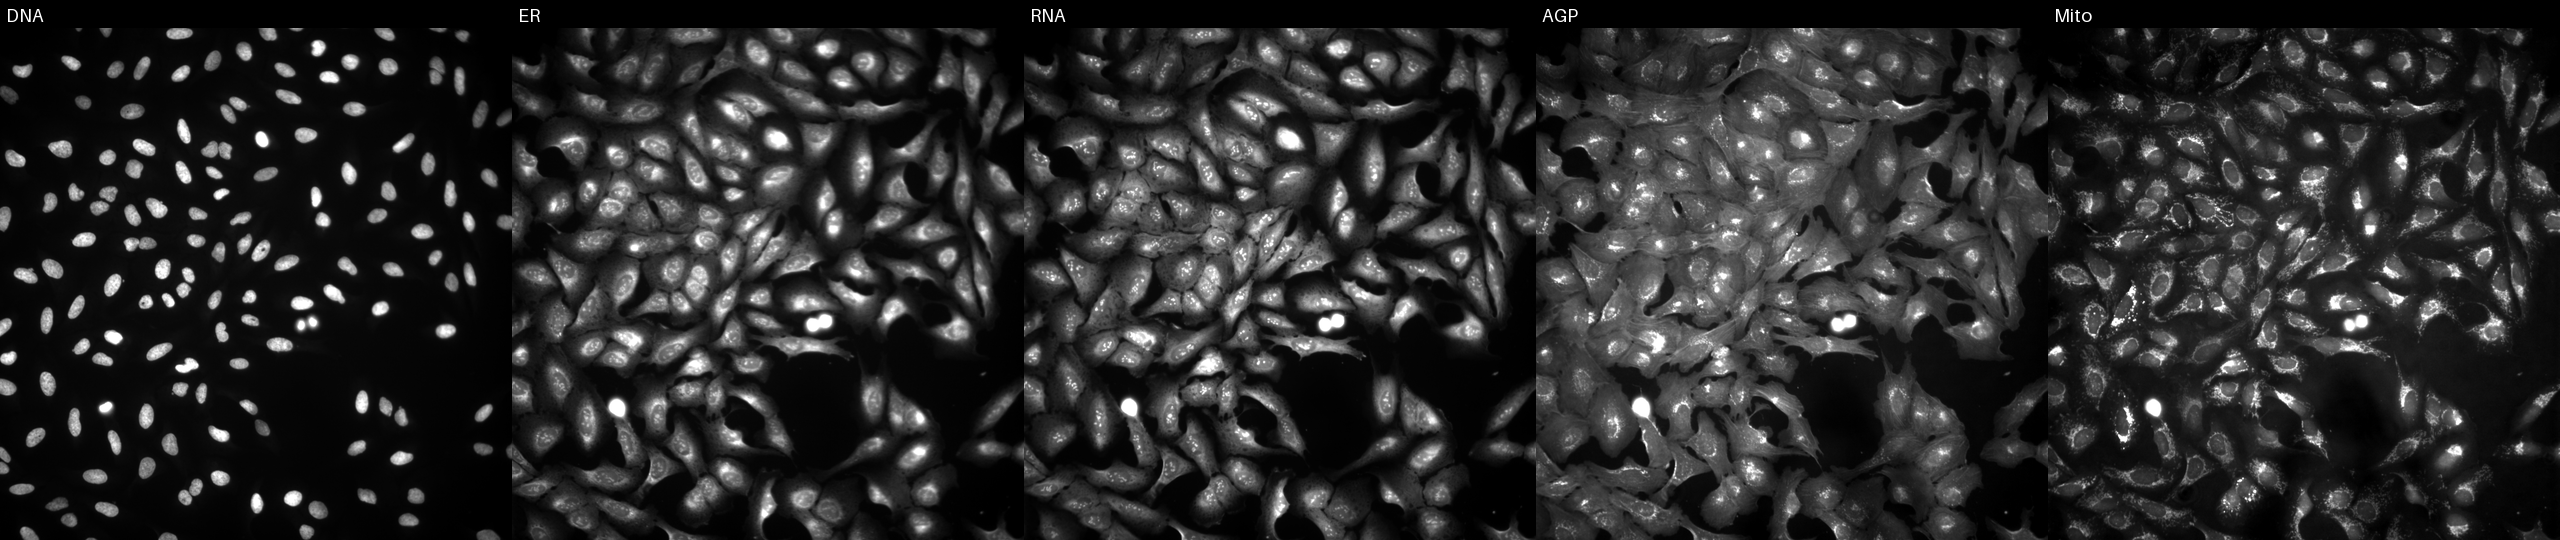
JUMP Cell Painting — ORF plate. U2OS cells with CAPG overexpressed (ORF). Panels show, left to right, DNA (nuclei); ER (endoplasmic reticulum); RNA (nucleoli and cytoplasmic RNA); AGP (actin cytoskeleton, Golgi, and plasma membrane); Mito (mitochondria). Source 4, plate BR00121543, well B21.